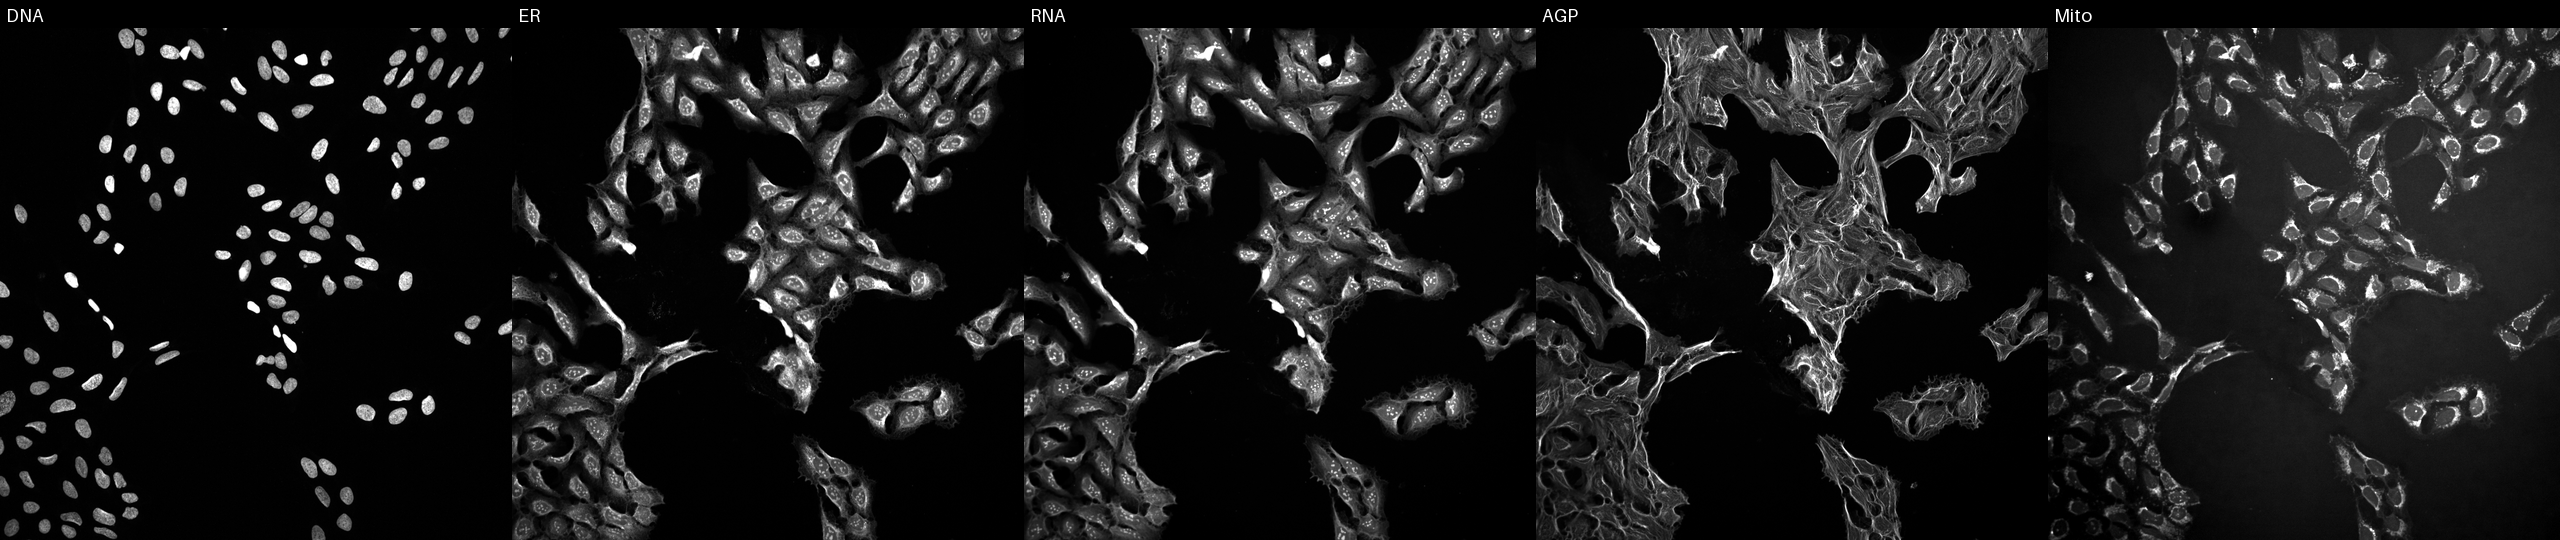
Five-channel Cell Painting image of U2OS cells treated with a small-molecule compound (InChIKey VDQLKIBLTMPAHI-UHFFFAOYSA-N). The five panels, left to right, show DNA, ER, RNA, AGP, and Mito.